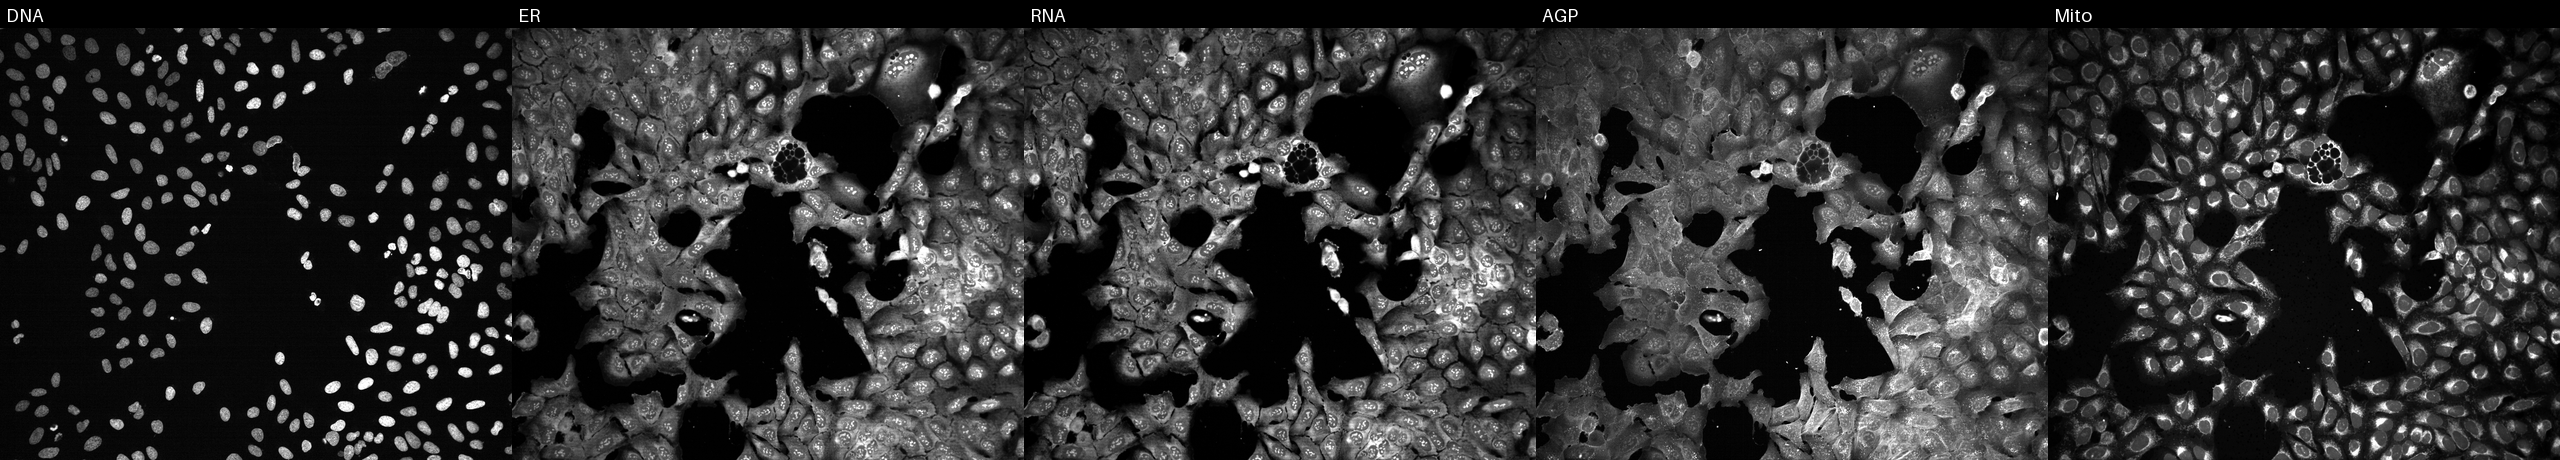
U2OS cells, Cell Painting assay, following CRISPR knockout of CAPN8. The five panels, left to right, show DNA, ER, RNA, AGP, and Mito. Each panel is percentile-stretched 16-bit fluorescence.